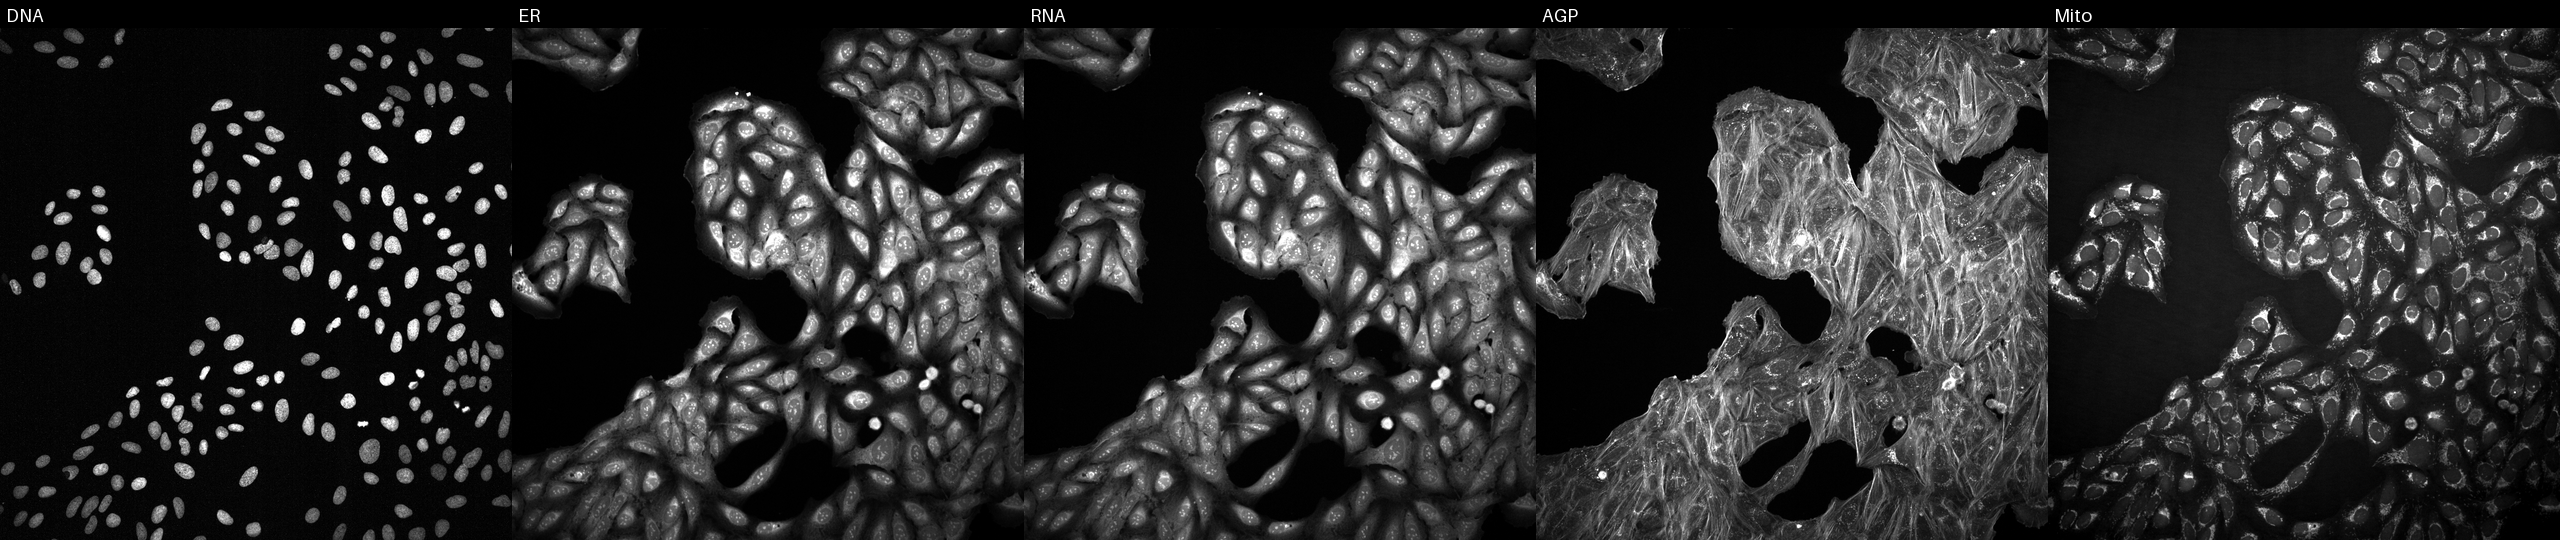
High-content fluorescence microscopy (Cell Painting). Cell line: U2OS. Perturbation: perturbed with a small-molecule compound (InChIKey AFJRDFWMXUECEW-UHFFFAOYSA-N) (JUMP id JCP2022_001036). Channels (left→right): DNA, ER, RNA, AGP, and Mito. Source 2, plate 1053600674, well L20.